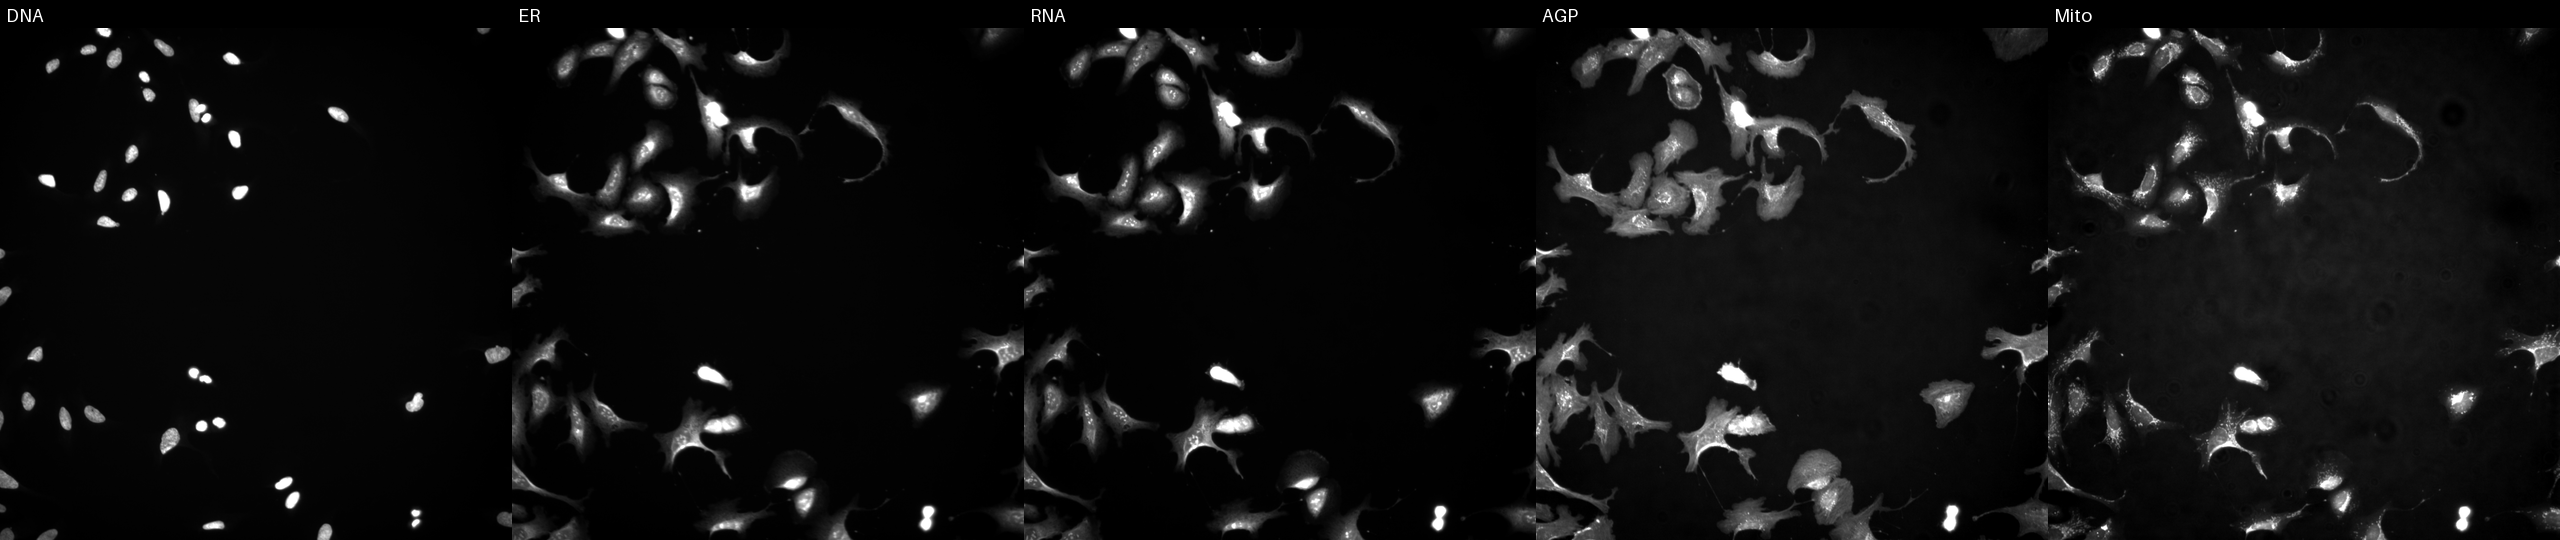
U2OS cells, Cell Painting assay, with LOC390877 overexpressed (ORF). From left to right: DNA (nuclei); ER (endoplasmic reticulum); RNA (nucleoli and cytoplasmic RNA); AGP (actin cytoskeleton, Golgi, and plasma membrane); Mito (mitochondria). Each panel is percentile-stretched 16-bit fluorescence.